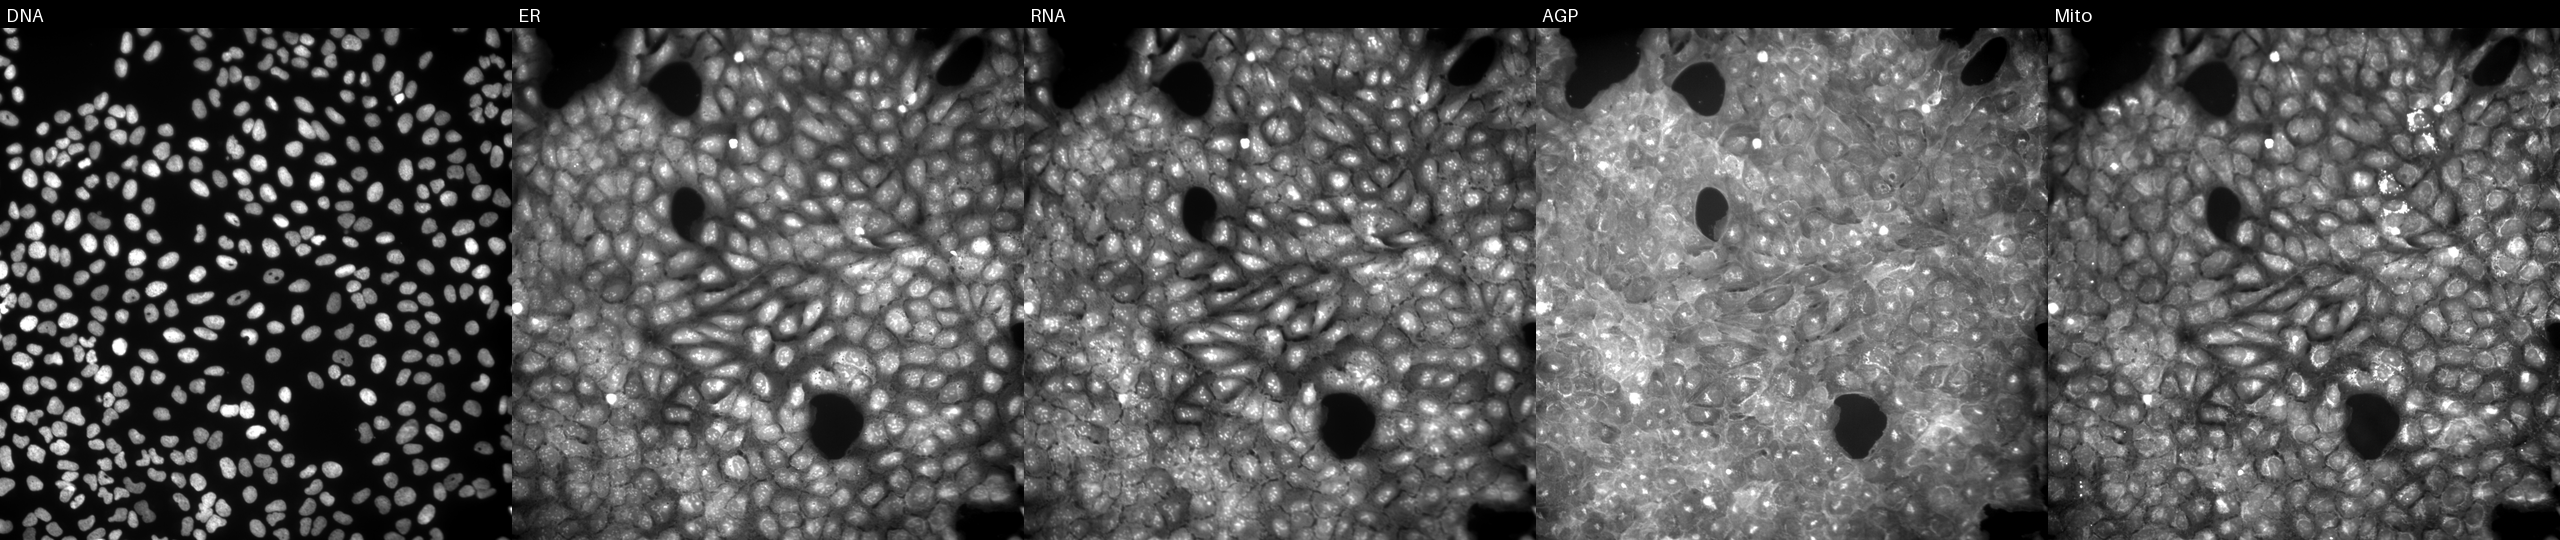
JUMP Cell Painting — COMPOUND plate. U2OS cells exposed to a small-molecule compound (InChIKey IQKFLSWXXDACCD-UHFFFAOYSA-N) (JUMP id JCP2022_036740). The five panels, left to right, show DNA (nuclei); ER (endoplasmic reticulum); RNA (nucleoli and cytoplasmic RNA); AGP (actin cytoskeleton, Golgi, and plasma membrane); Mito (mitochondria). Source 9, plate GR00003381, well Y37.